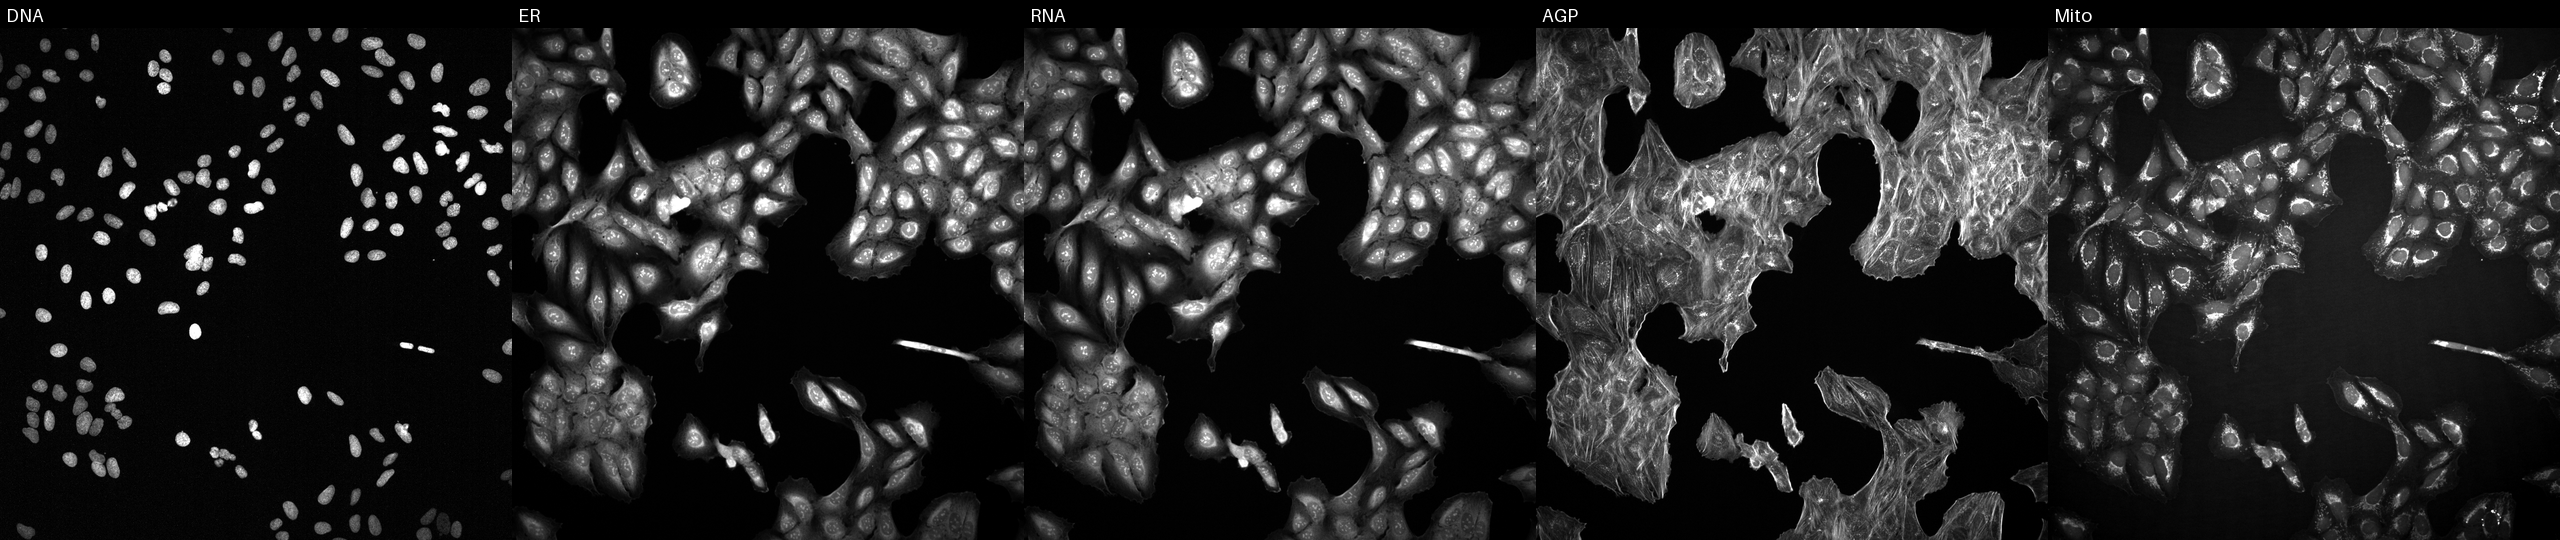
This image strip shows the five Cell Painting channels for a single field of U2OS cells with an unidentified perturbation (not annotated in JUMP metadata). From left to right: Hoechst 33342, concanavalin A, SYTO 14, phalloidin and WGA, MitoTracker.